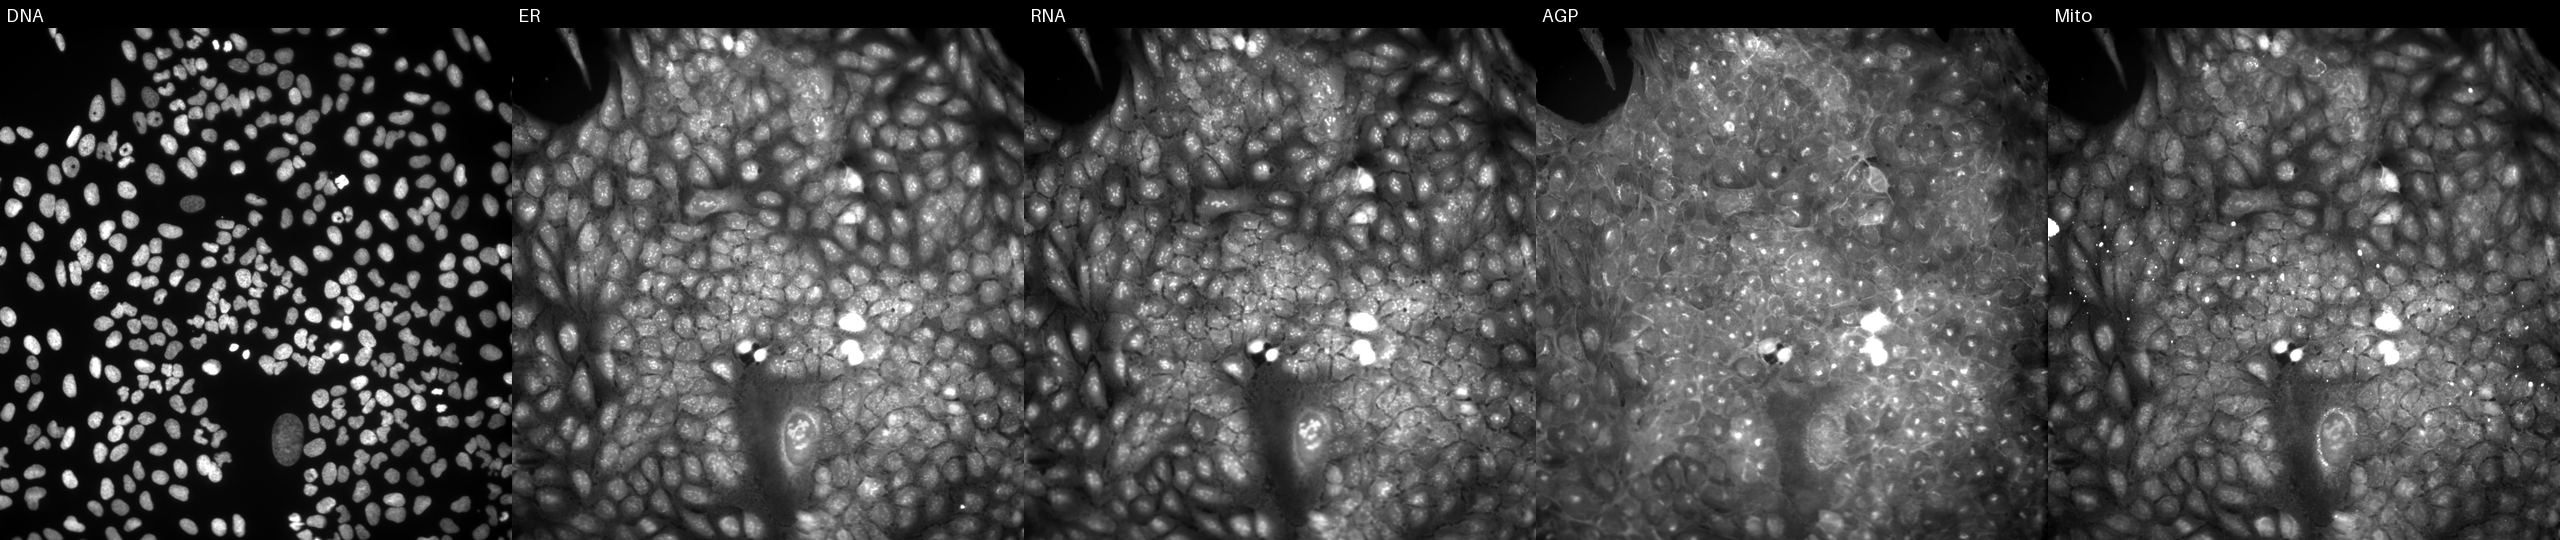
U2OS cells, Cell Painting assay, treated with a small-molecule compound [SMILES: COc1ccc(N(CC(=O)N2CCC(Cc3ccccc3)CC2)S(C)(=O)=O)cc1]. Channels (left→right): Hoechst 33342, concanavalin A, SYTO 14, phalloidin and WGA, MitoTracker. Each panel is percentile-stretched 16-bit fluorescence.